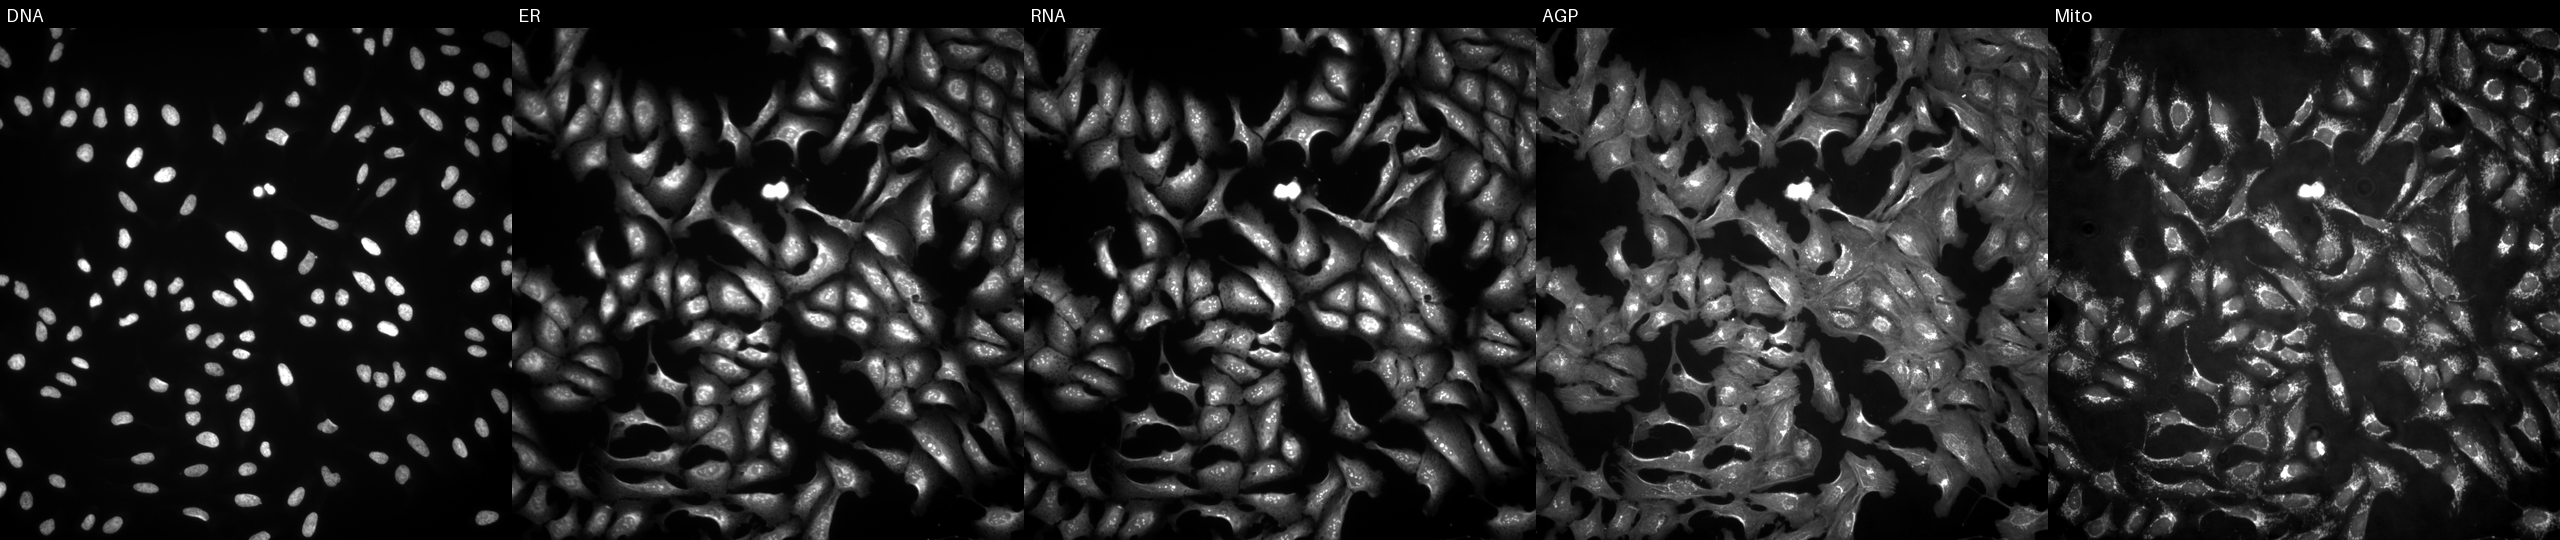
This image strip shows the five Cell Painting channels for a single field of U2OS cells transduced with an ORF construct for CXCL13. The five panels, left to right, show Hoechst 33342, concanavalin A, SYTO 14, phalloidin and WGA, MitoTracker.